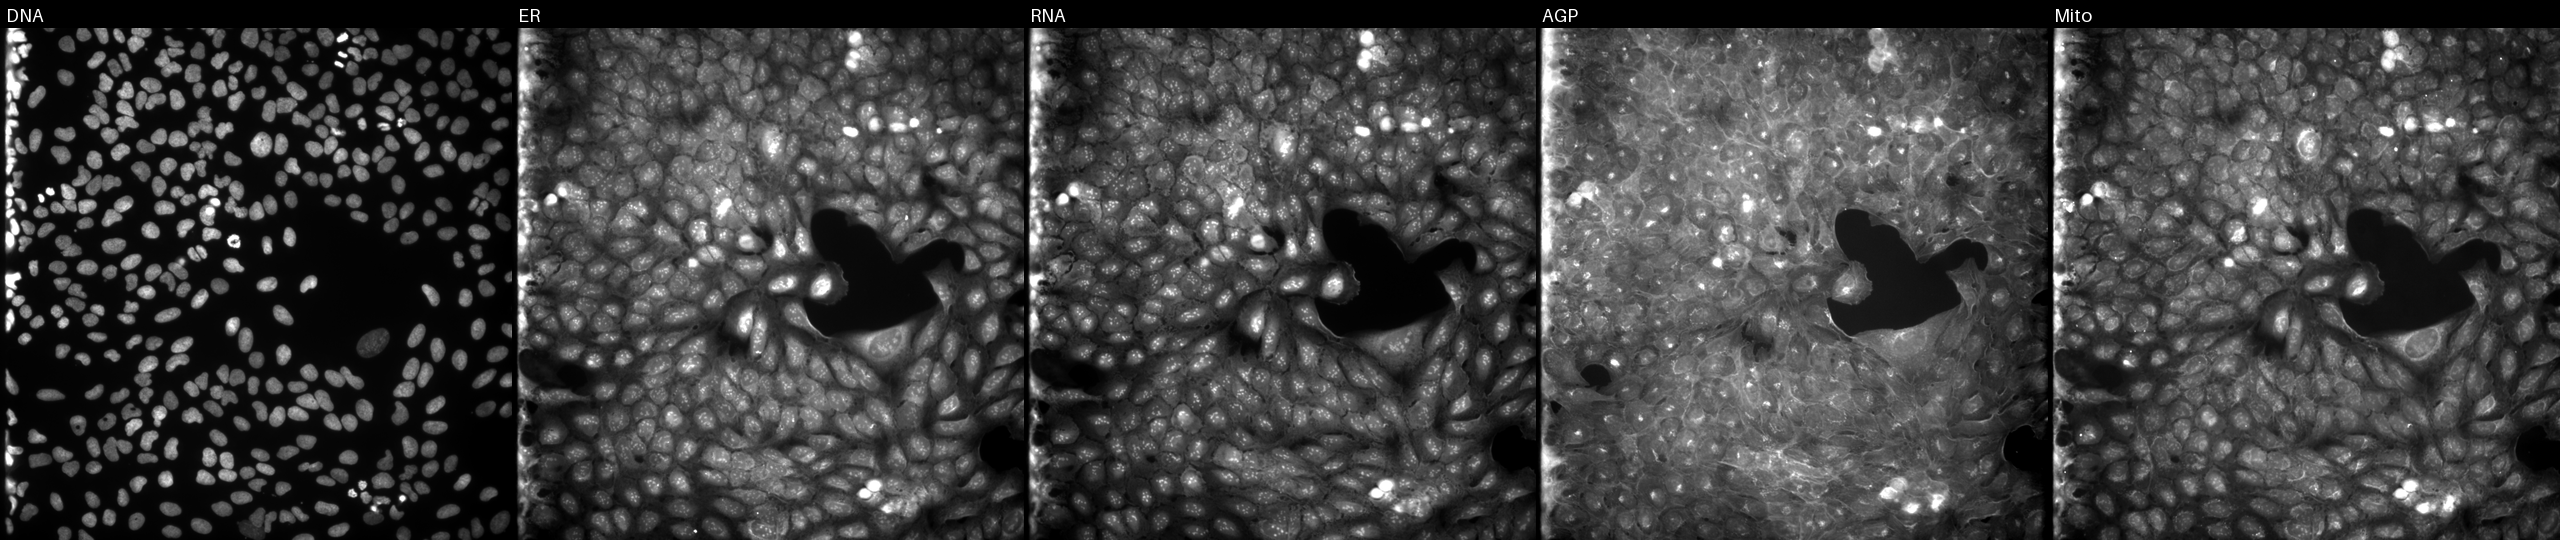
This image strip shows the five Cell Painting channels for a single field of U2OS cells treated with a small-molecule compound (InChIKey RNILNDPDKSBATK-UHFFFAOYSA-N) (JUMP id JCP2022_079495). The five panels, left to right, show Hoechst 33342, concanavalin A, SYTO 14, phalloidin and WGA, MitoTracker. Source 9, plate GR00003381, well C16.